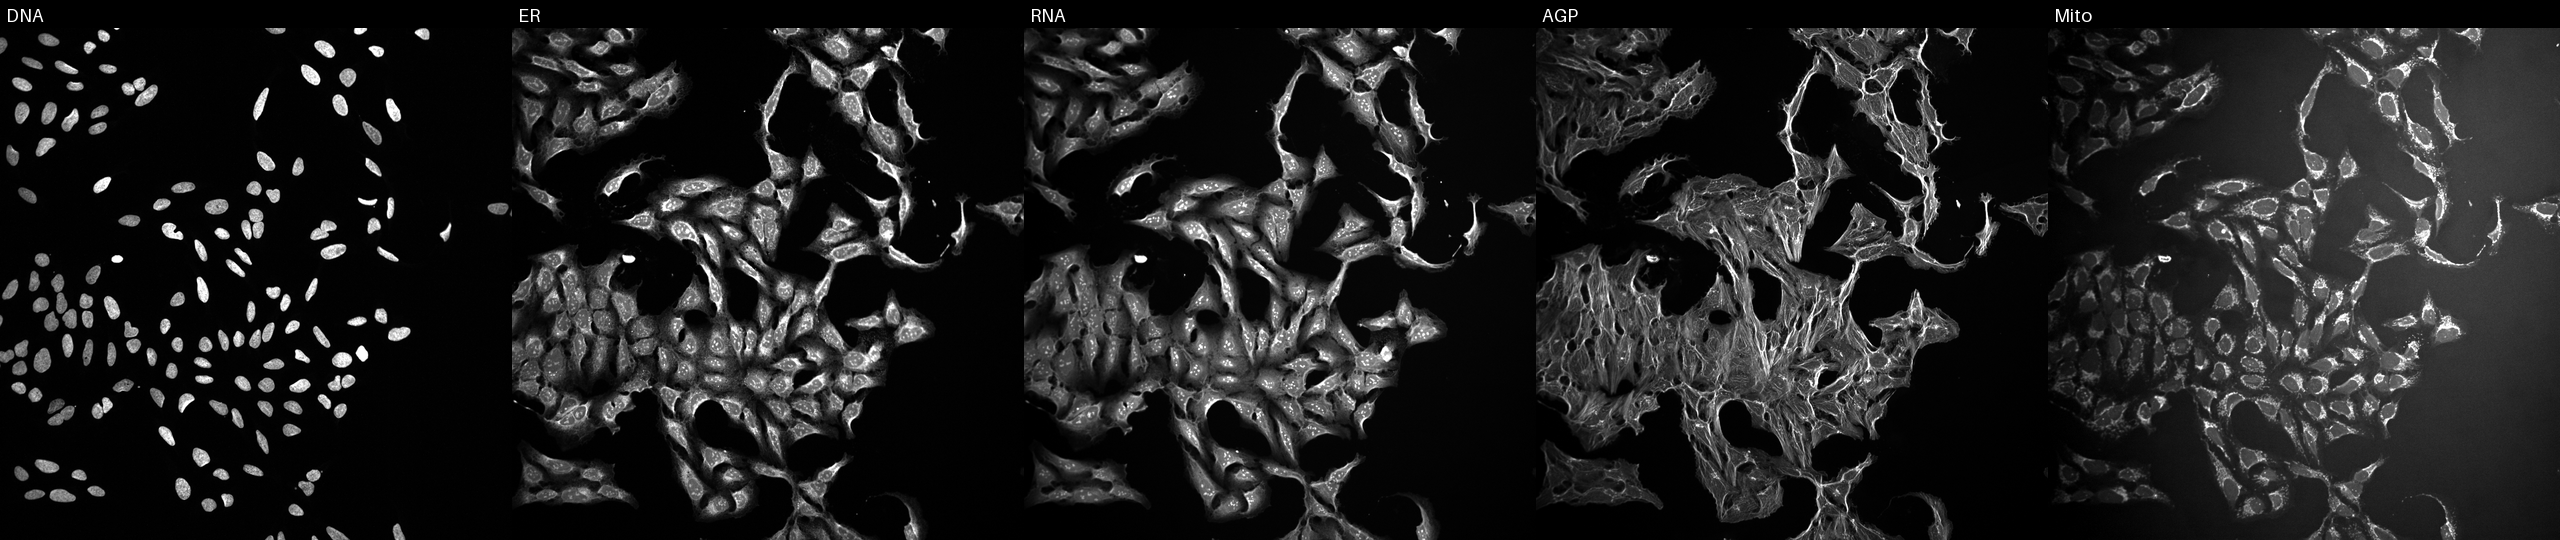
U2OS cells, Cell Painting assay, perturbed with a small-molecule compound (InChIKey KAJXOWFGKYKMMZ-UHFFFAOYSA-N). Channels (left→right): DNA, ER, RNA, AGP, and Mito. Each panel is percentile-stretched 16-bit fluorescence.